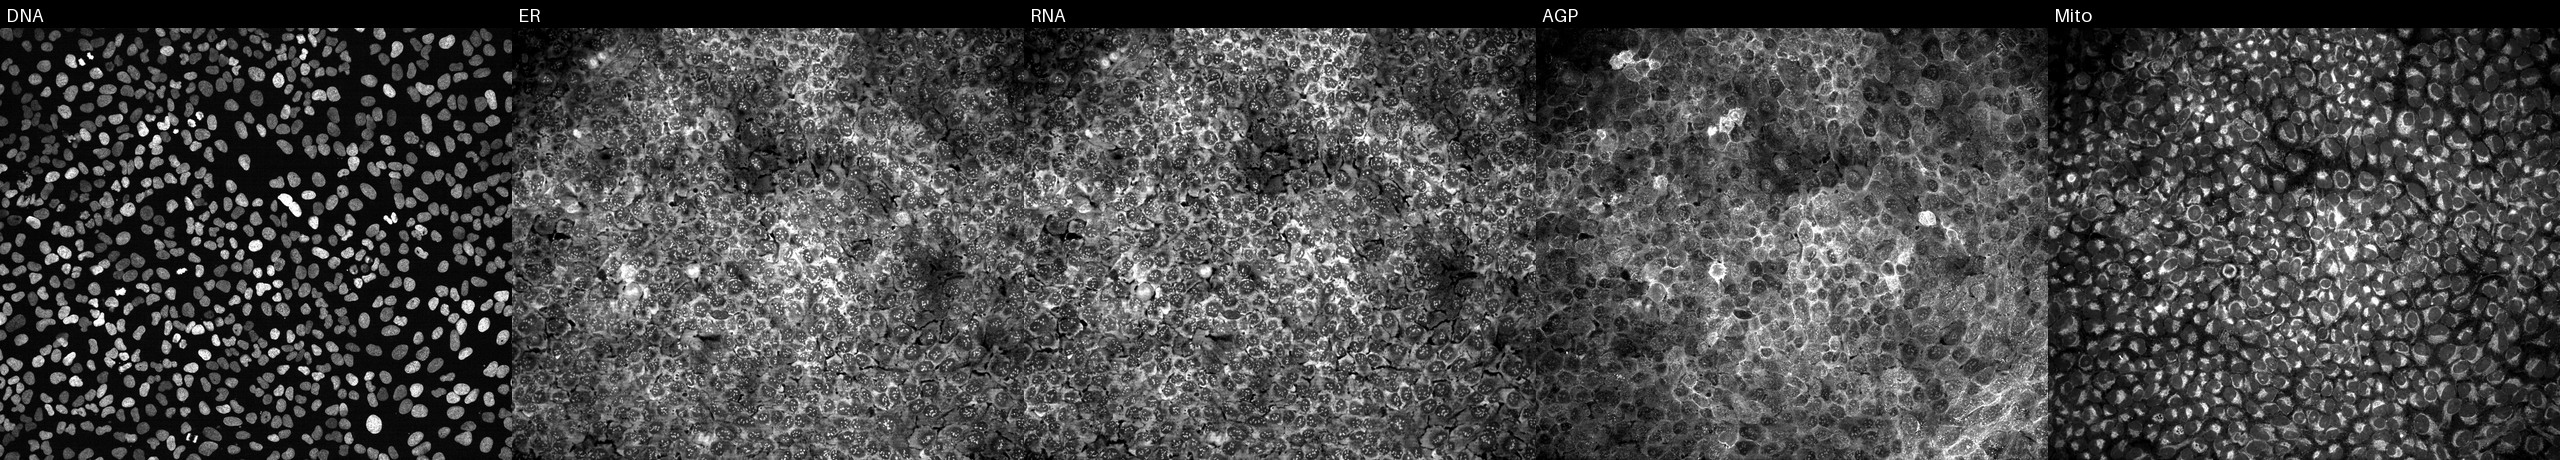
High-content fluorescence microscopy (Cell Painting). Cell line: U2OS. Perturbation: treated with dexamethasone (positive-control compound) (JUMP id JCP2022_025848). The five panels, left to right, show Hoechst 33342, concanavalin A, SYTO 14, phalloidin and WGA, MitoTracker.